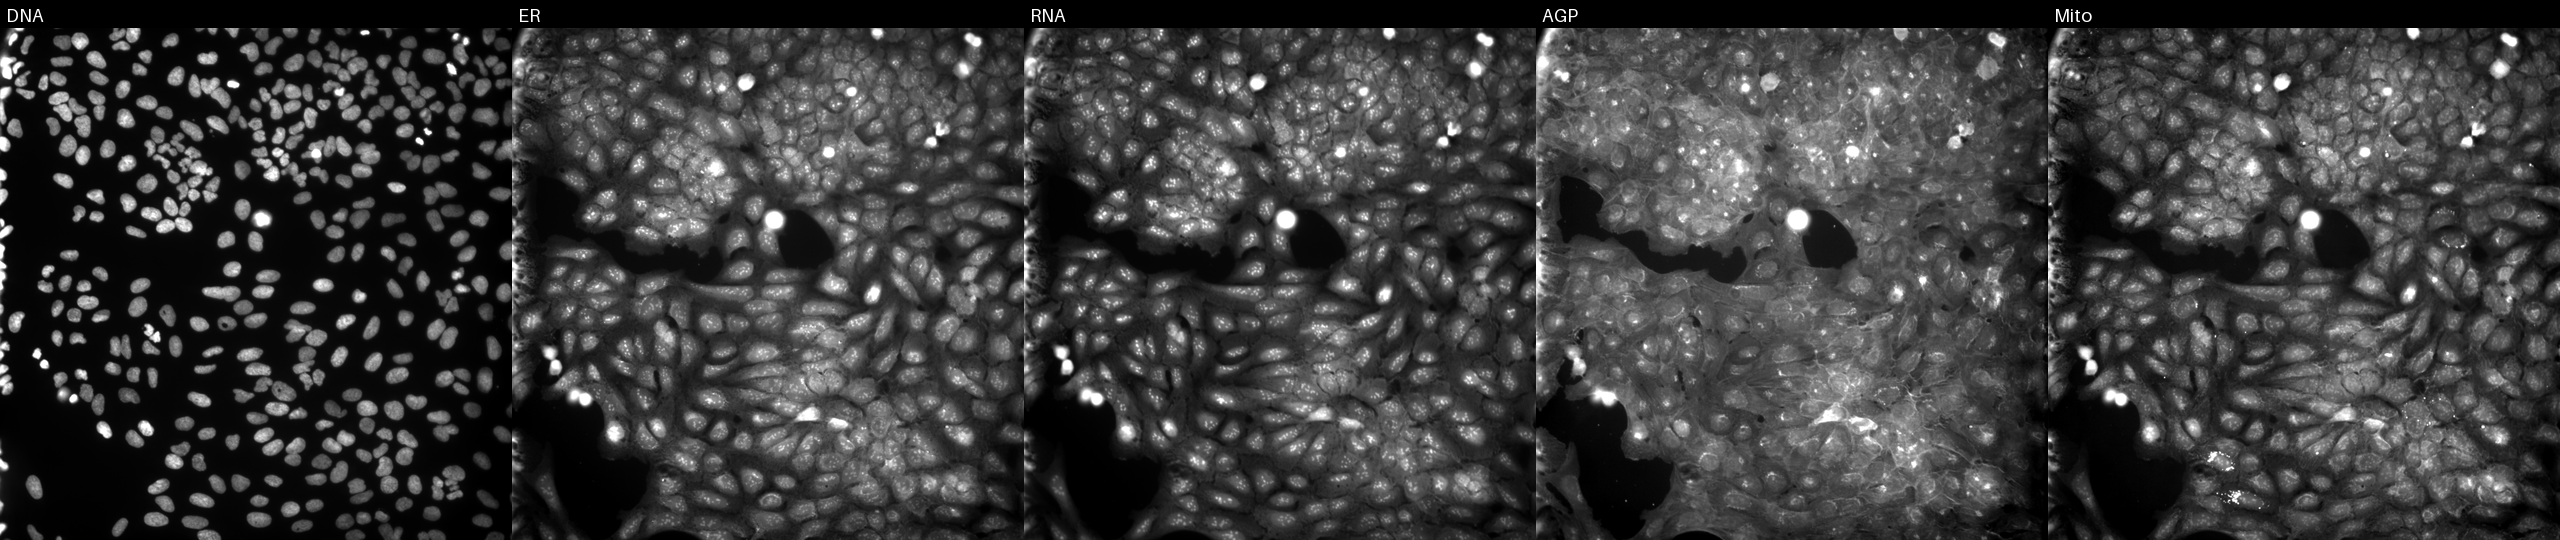
Five-channel Cell Painting image of U2OS cells treated with a small-molecule compound. From left to right: Hoechst 33342, concanavalin A, SYTO 14, phalloidin and WGA, MitoTracker.